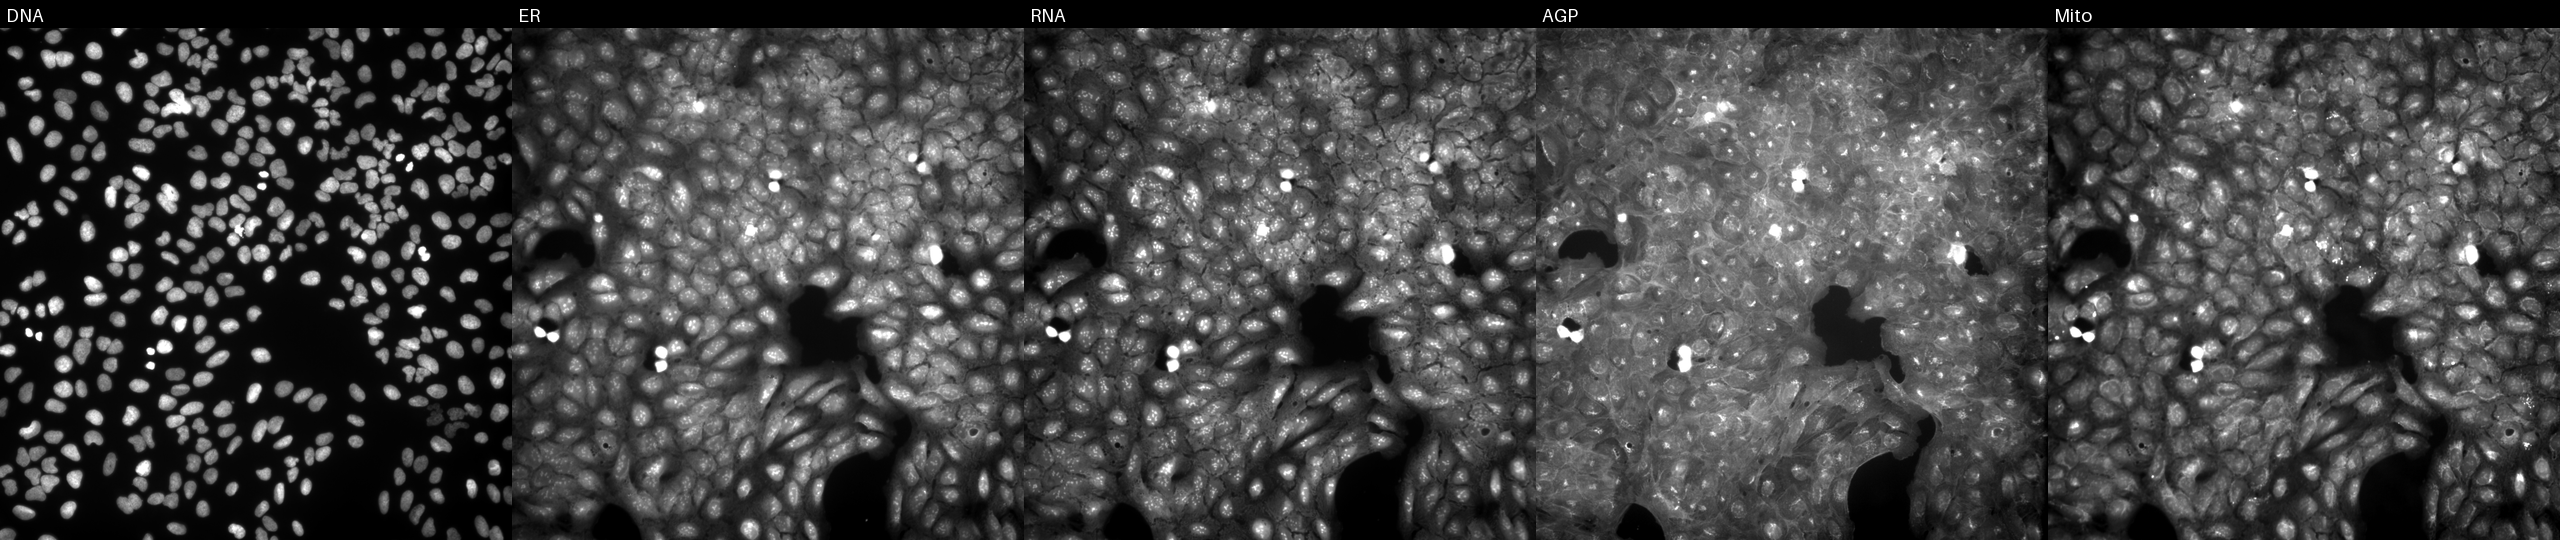
High-content fluorescence microscopy (Cell Painting). Cell line: U2OS. Perturbation: exposed to a small-molecule compound (InChIKey SZGVOSLMLBHQDE-UHFFFAOYSA-N) (JUMP id JCP2022_086547). From left to right: DNA, ER, RNA, AGP, and Mito.